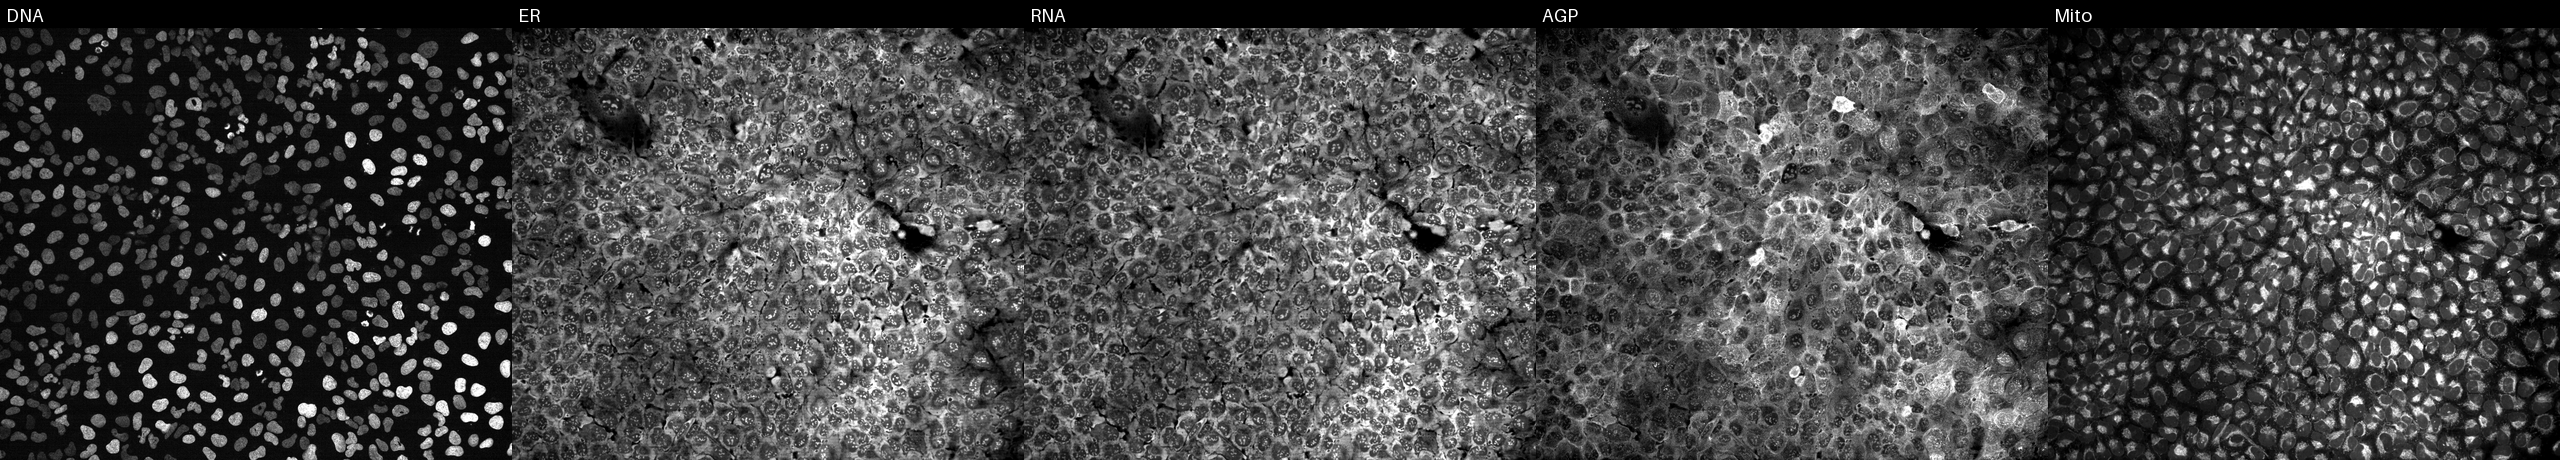
JUMP Cell Painting — CRISPR plate. U2OS cells following CRISPR knockout of ARSI. The five panels, left to right, show Hoechst 33342, concanavalin A, SYTO 14, phalloidin and WGA, MitoTracker.